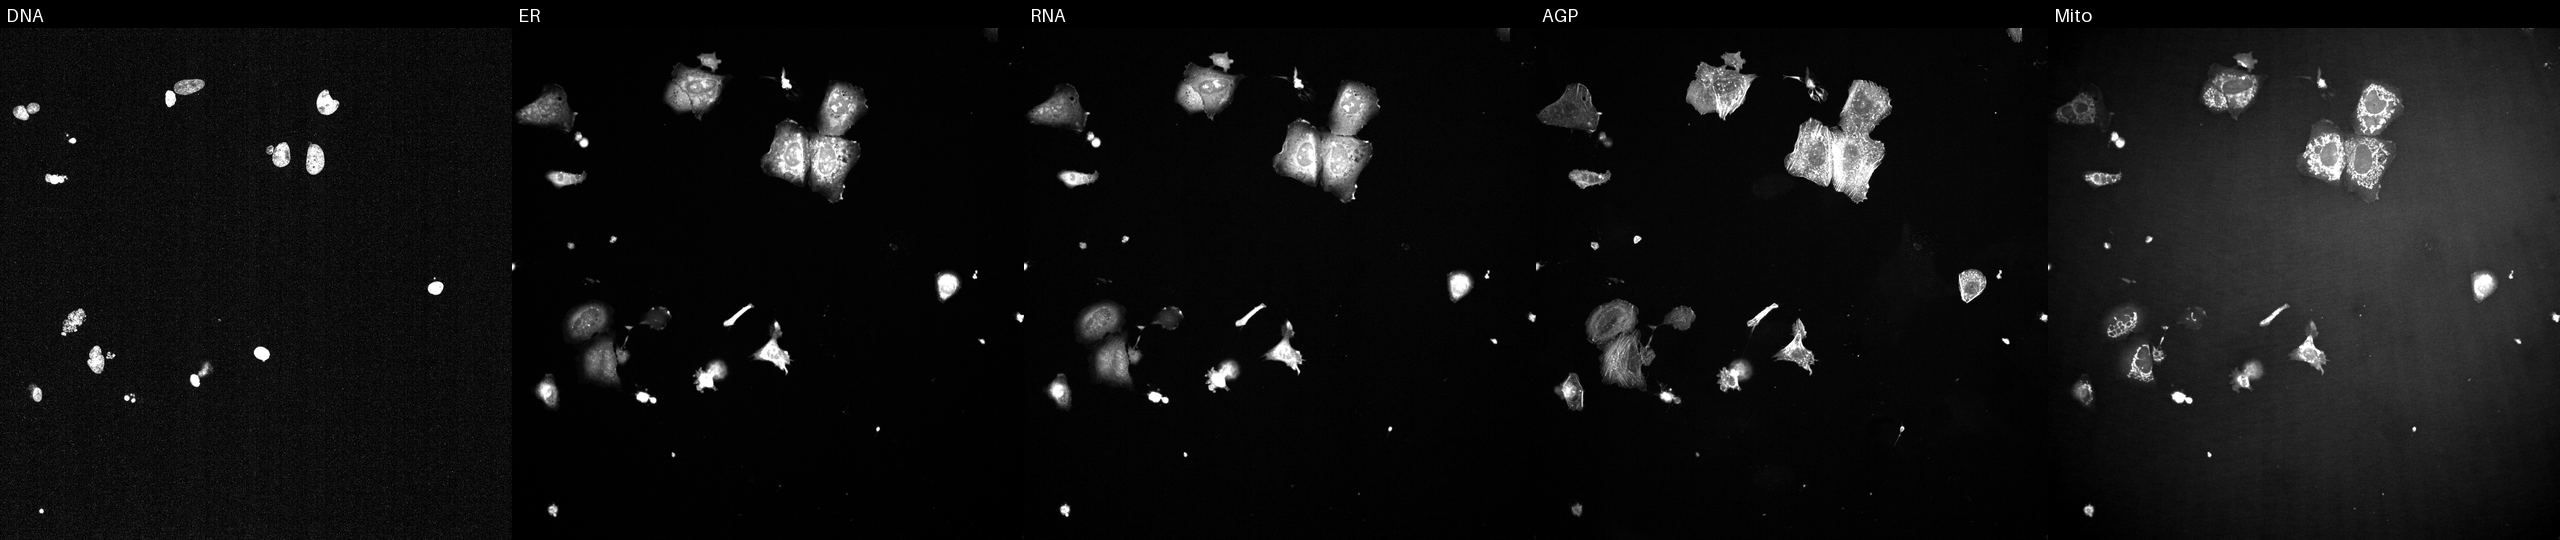
JUMP Cell Painting — TARGET2 plate. U2OS cells exposed to a small-molecule compound (InChIKey VSVFLGPUZJTBSD-UHFFFAOYSA-N) [SMILES: COc1cc(OC)c(C=CS(=O)(=O)Cc2ccc(OC)c(O[PH](=O)(=O)O)c2)c(OC)c1] (JUMP id JCP2022_096054). Channels (left→right): DNA, ER, RNA, AGP, and Mito. Source 2, plate 1053599503, well D02.